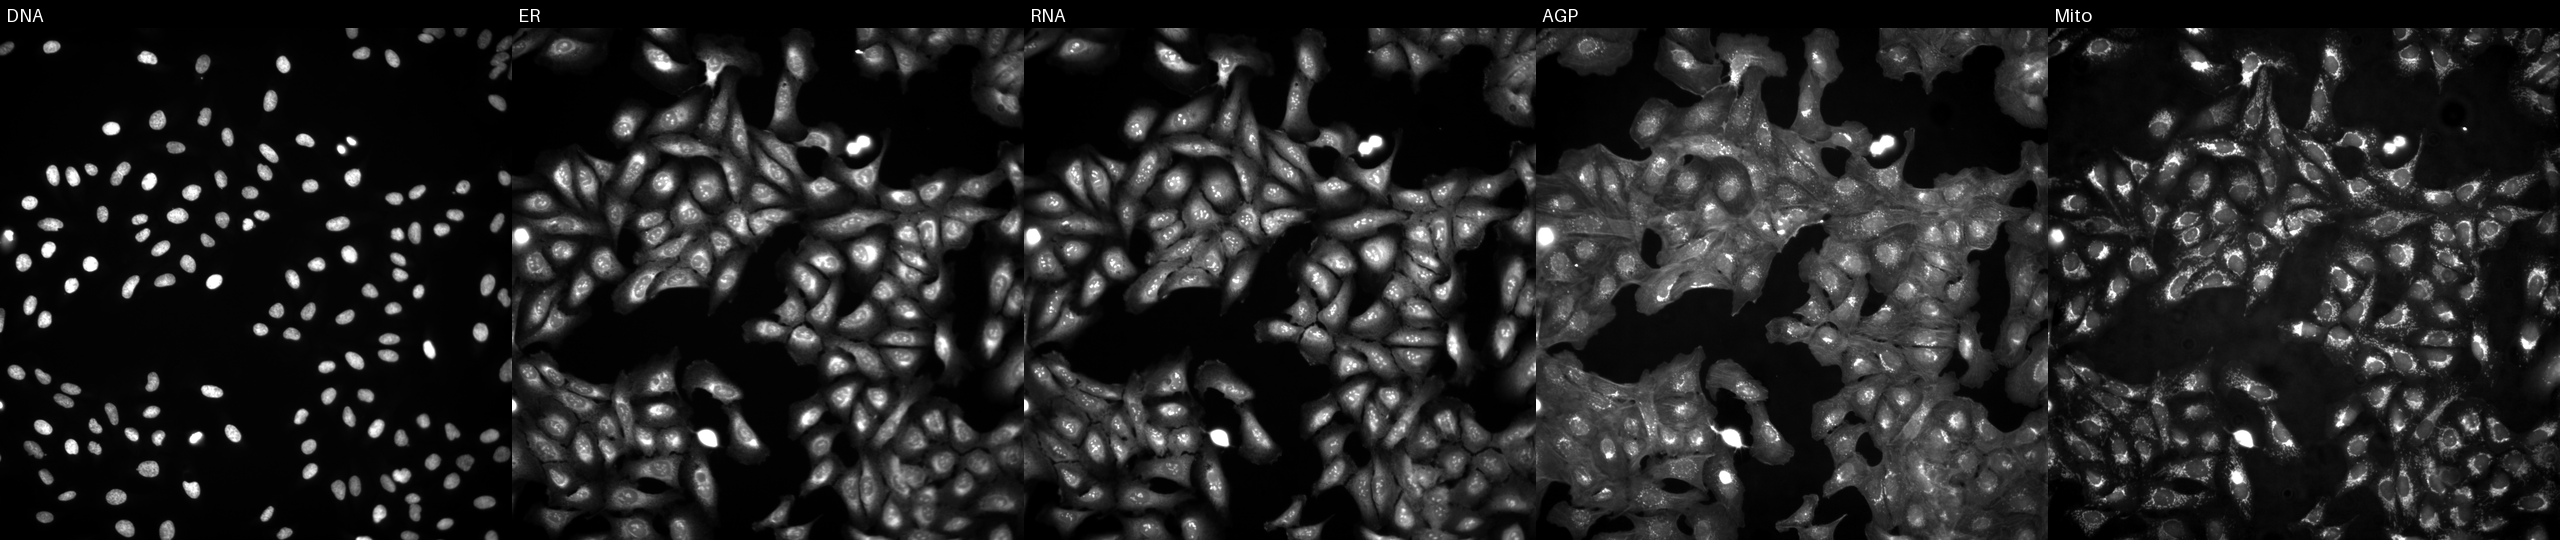
The five panels, left to right, show DNA (nuclei); ER (endoplasmic reticulum); RNA (nucleoli and cytoplasmic RNA); AGP (actin cytoskeleton, Golgi, and plasma membrane); Mito (mitochondria). U2OS osteosarcoma cells untreated (empty-well control) (JUMP id JCP2022_999999). Cell Painting assay, JUMP-CP dataset.